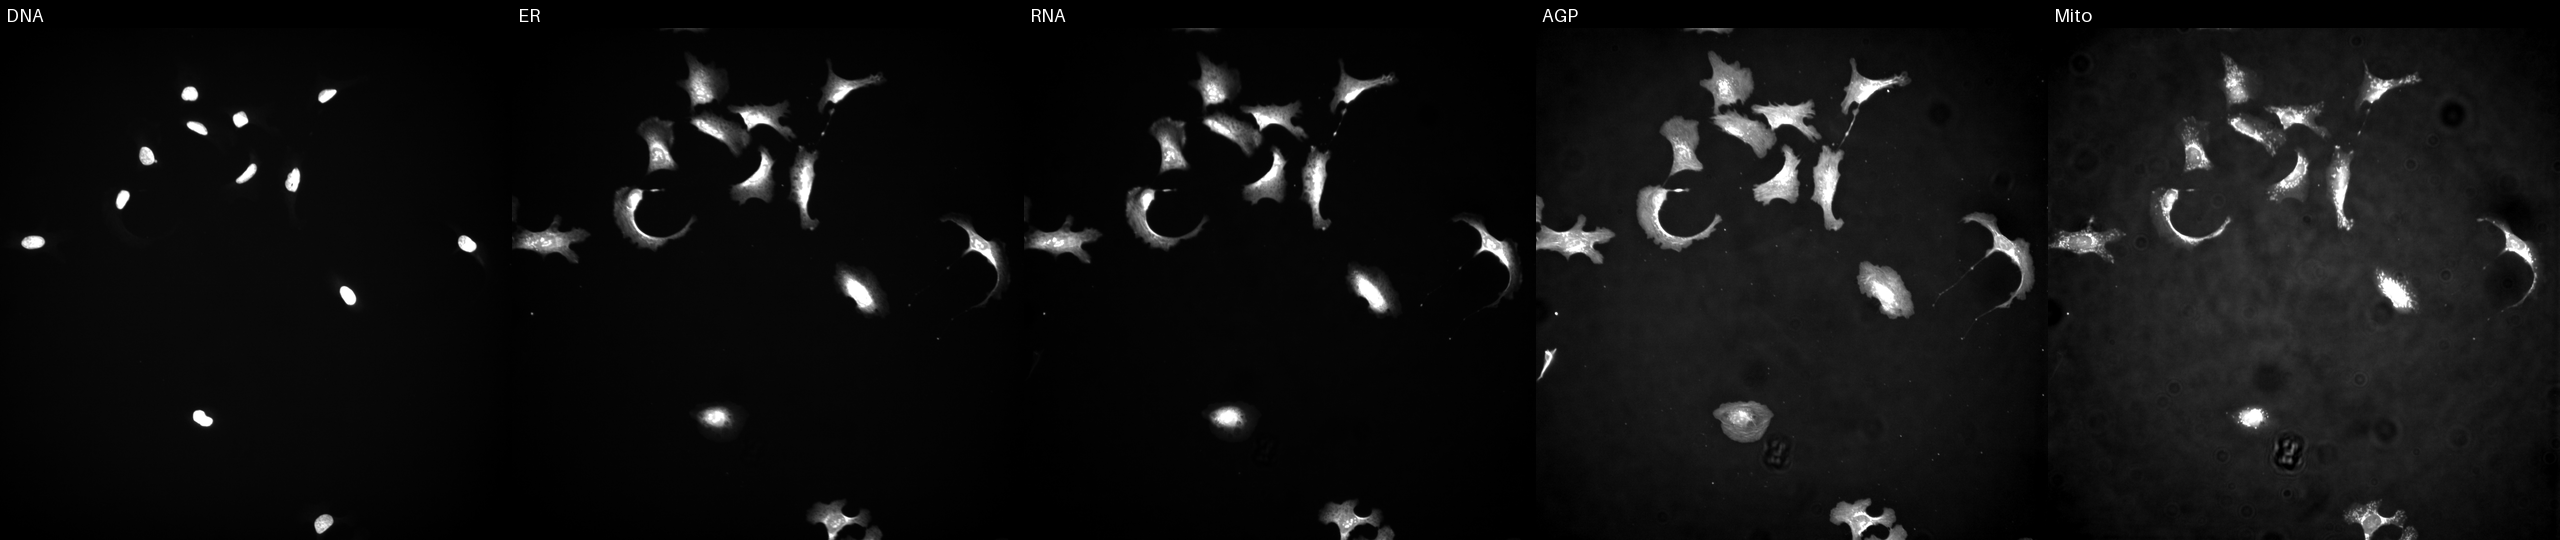
JUMP Cell Painting — ORF plate. U2OS cells transduced with an ORF construct for CDK13 (JUMP id JCP2022_910525). The five panels, left to right, show Hoechst 33342, concanavalin A, SYTO 14, phalloidin and WGA, MitoTracker. Source 4, plate BR00123945, well N08.